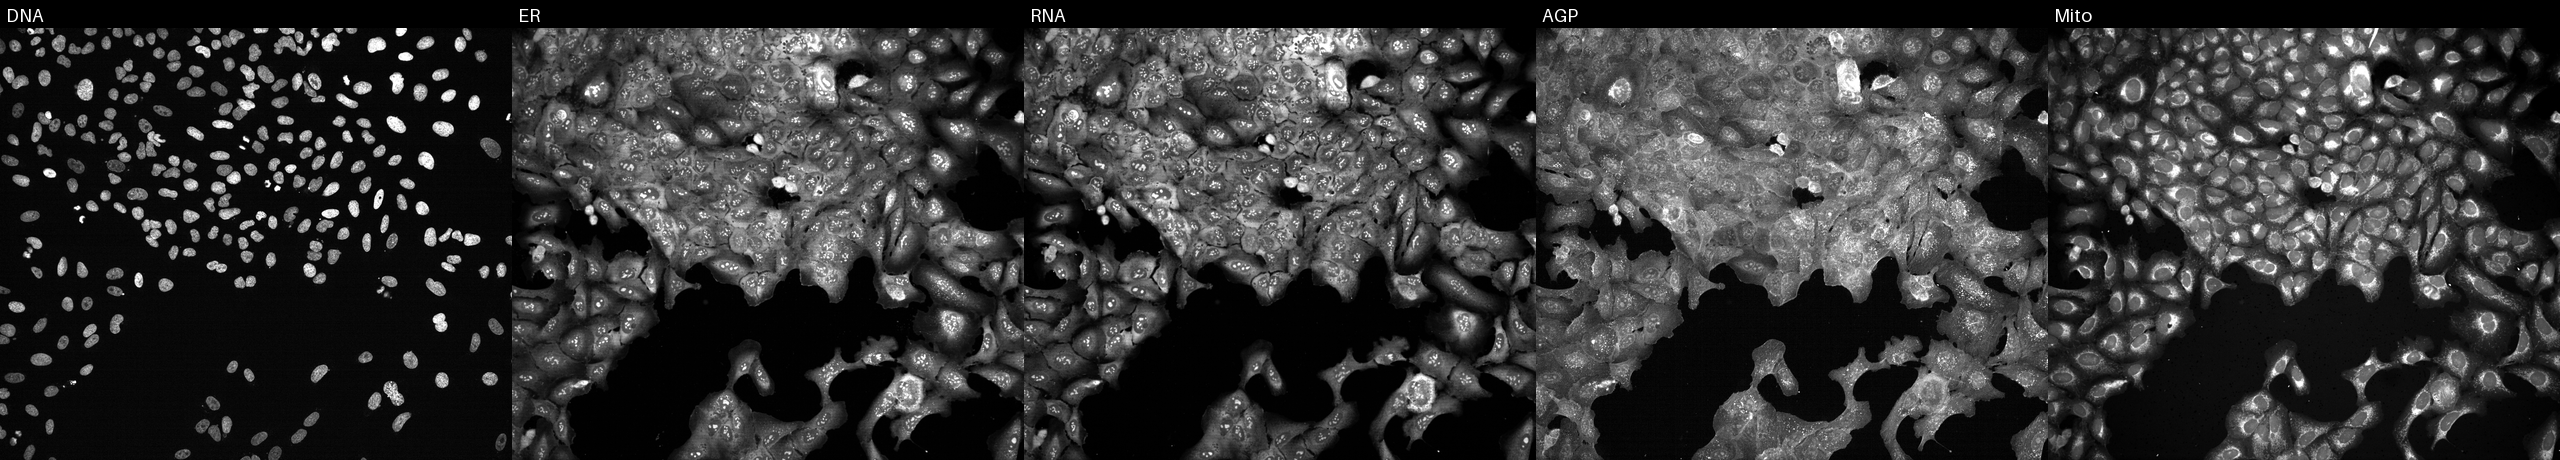
U2OS cells, Cell Painting assay, following CRISPR knockout of AMDHD2. The five panels, left to right, show Hoechst 33342, concanavalin A, SYTO 14, phalloidin and WGA, MitoTracker. Each panel is percentile-stretched 16-bit fluorescence.